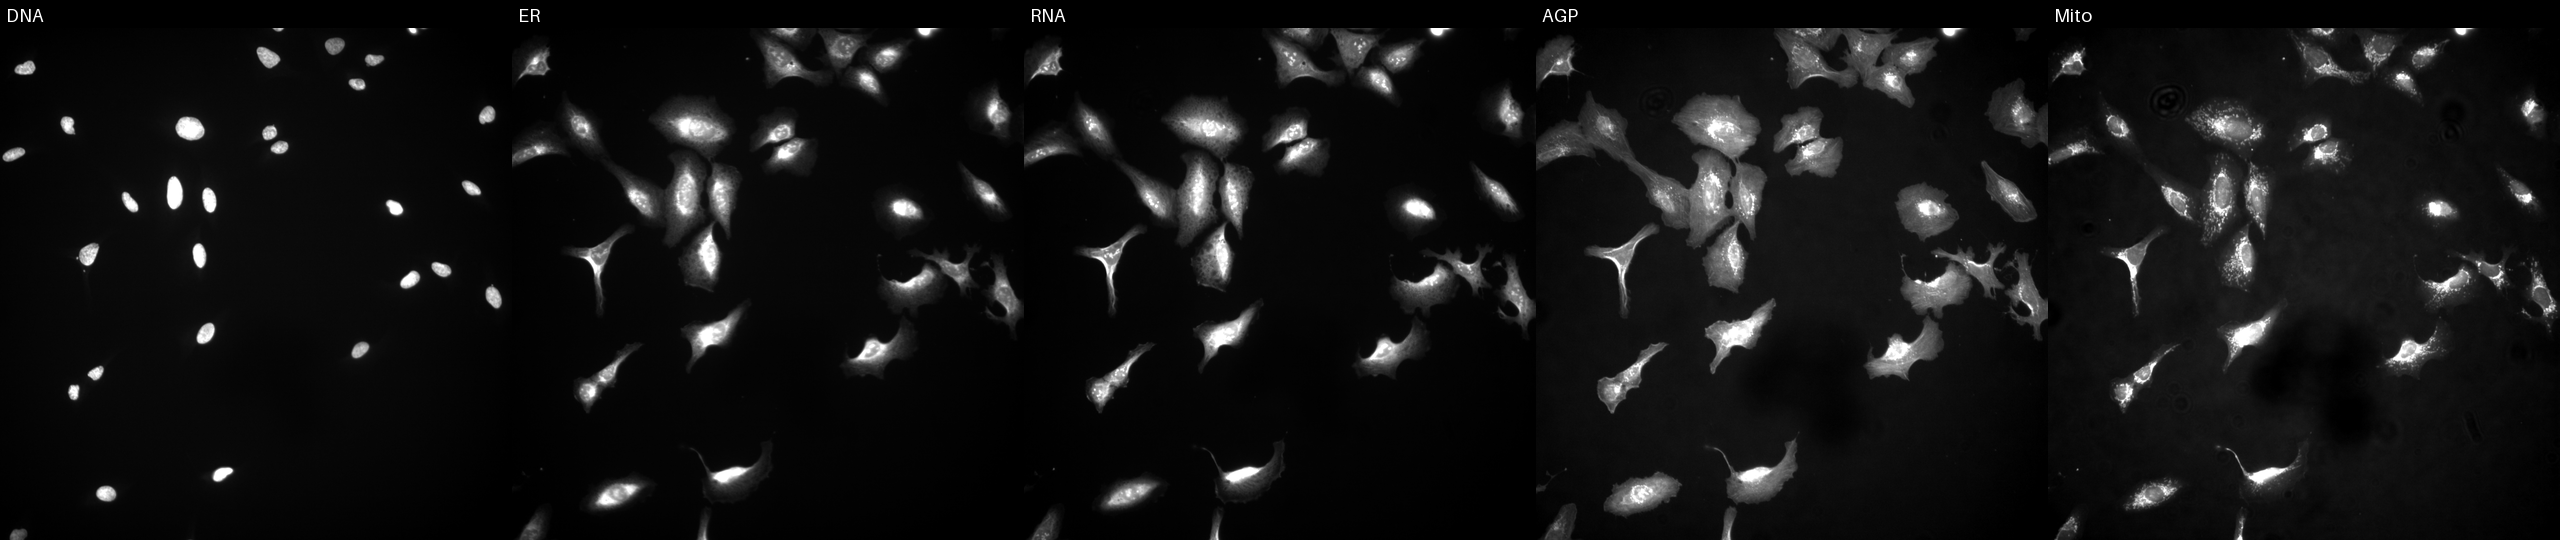
High-content fluorescence microscopy (Cell Painting). Cell line: U2OS. Perturbation: transduced with an ORF construct for RUSC1-AS1. Panels show, left to right, DNA (nuclei); ER (endoplasmic reticulum); RNA (nucleoli and cytoplasmic RNA); AGP (actin cytoskeleton, Golgi, and plasma membrane); Mito (mitochondria).